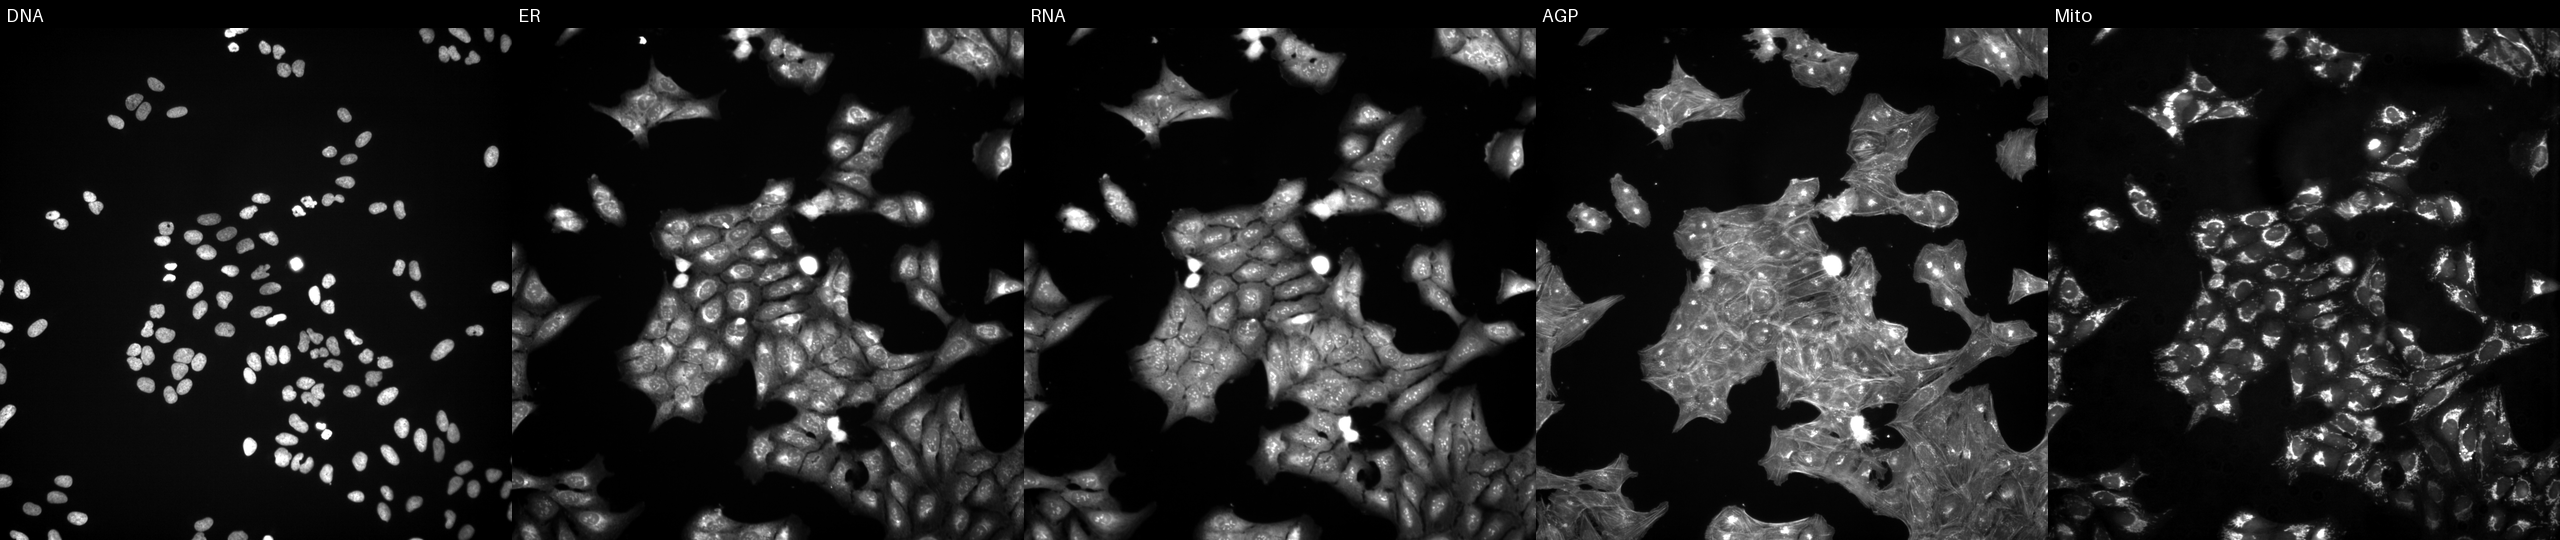
High-content fluorescence microscopy (Cell Painting). Cell line: U2OS. Perturbation: exposed to a small-molecule compound (InChIKey SGRYPYWGNKJSDL-UHFFFAOYSA-N) (JUMP id JCP2022_083099). Channels (left→right): Hoechst 33342, concanavalin A, SYTO 14, phalloidin and WGA, MitoTracker. Source 3, plate JCPQC053, well I07.